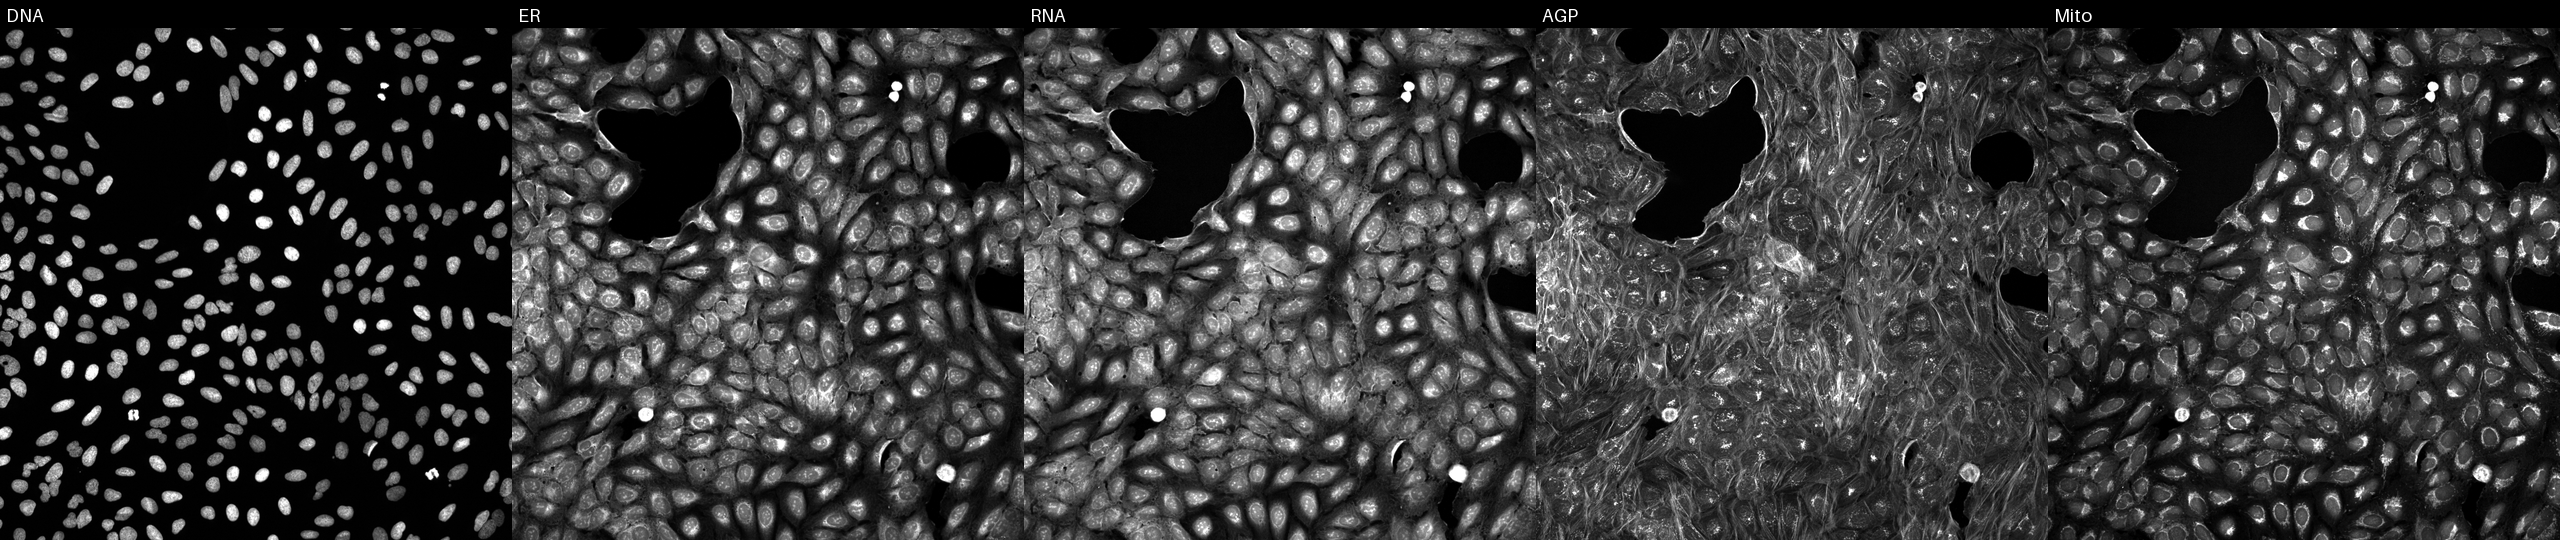
Five-channel Cell Painting image of U2OS cells treated with a small-molecule compound (InChIKey QXKHYNVANLEOEG-UHFFFAOYSA-N) [SMILES: COc1c2occc2cc2ccc(=O)oc12]. Panels show, left to right, Hoechst 33342, concanavalin A, SYTO 14, phalloidin and WGA, MitoTracker.